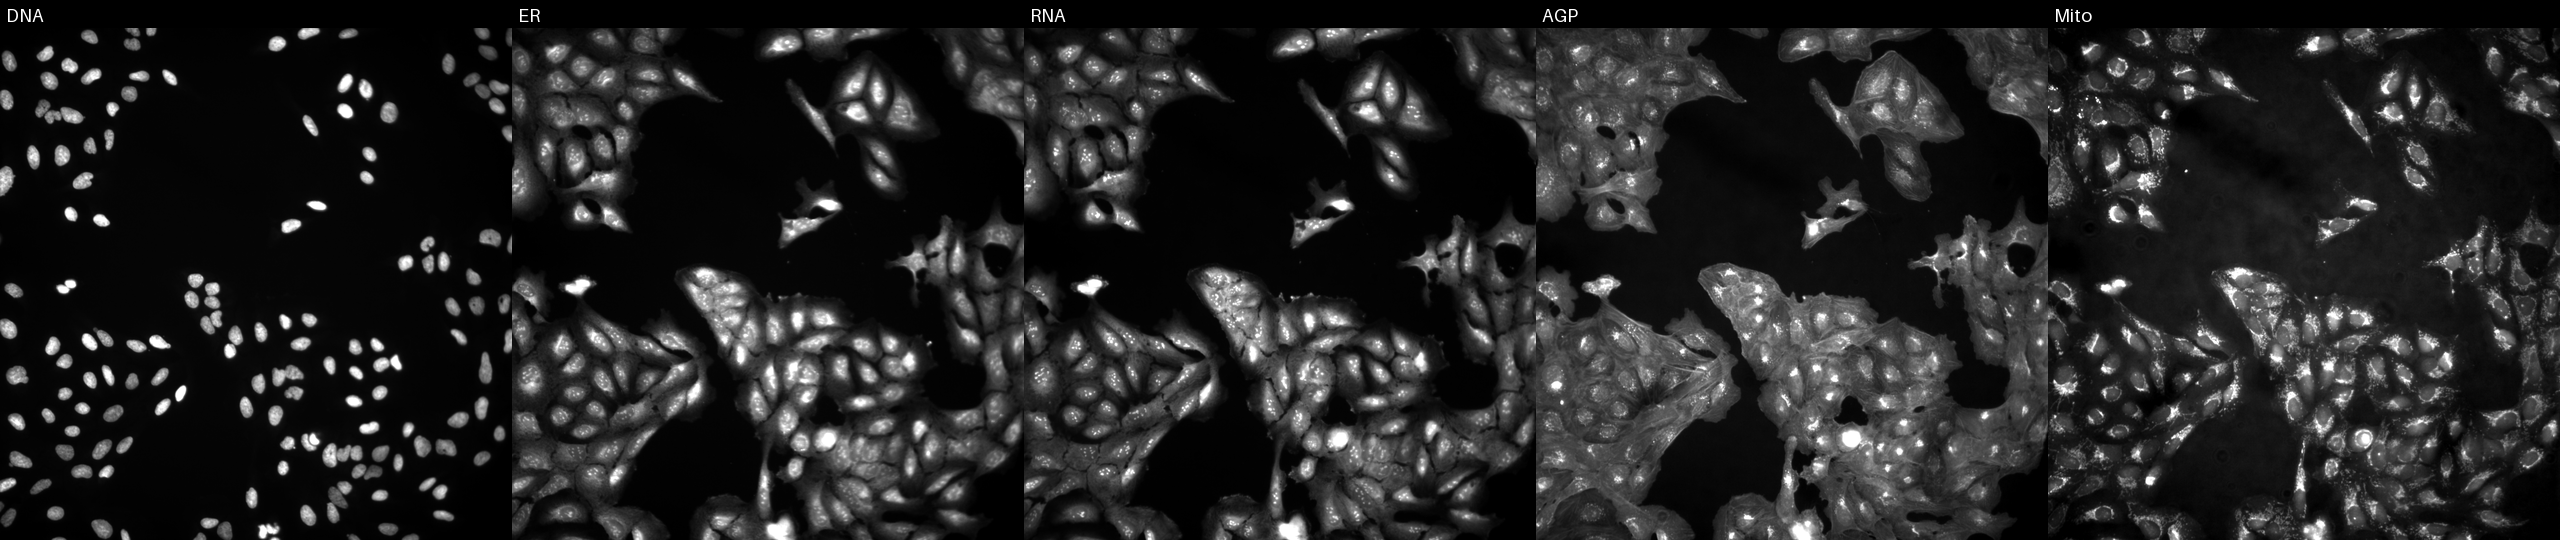
JUMP Cell Painting — ORF plate. U2OS cells in an empty control well (no perturbation) (JUMP id JCP2022_999999). Panels show, left to right, Hoechst 33342, concanavalin A, SYTO 14, phalloidin and WGA, MitoTracker.